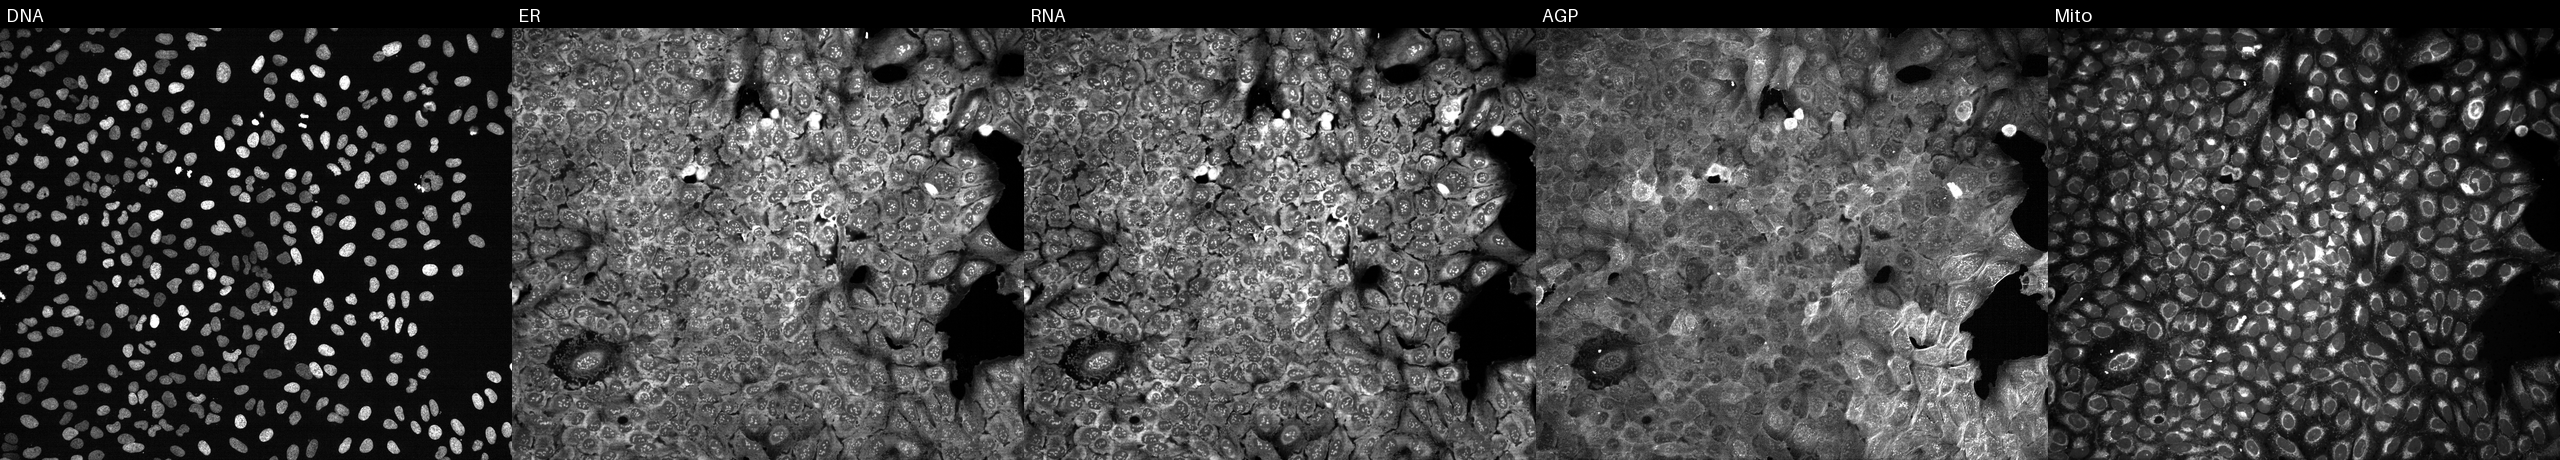
This image strip shows the five Cell Painting channels for a single field of U2OS cells CRISPR-edited to disrupt SLC25A36 (JUMP id JCP2022_806458). From left to right: Hoechst 33342, concanavalin A, SYTO 14, phalloidin and WGA, MitoTracker.